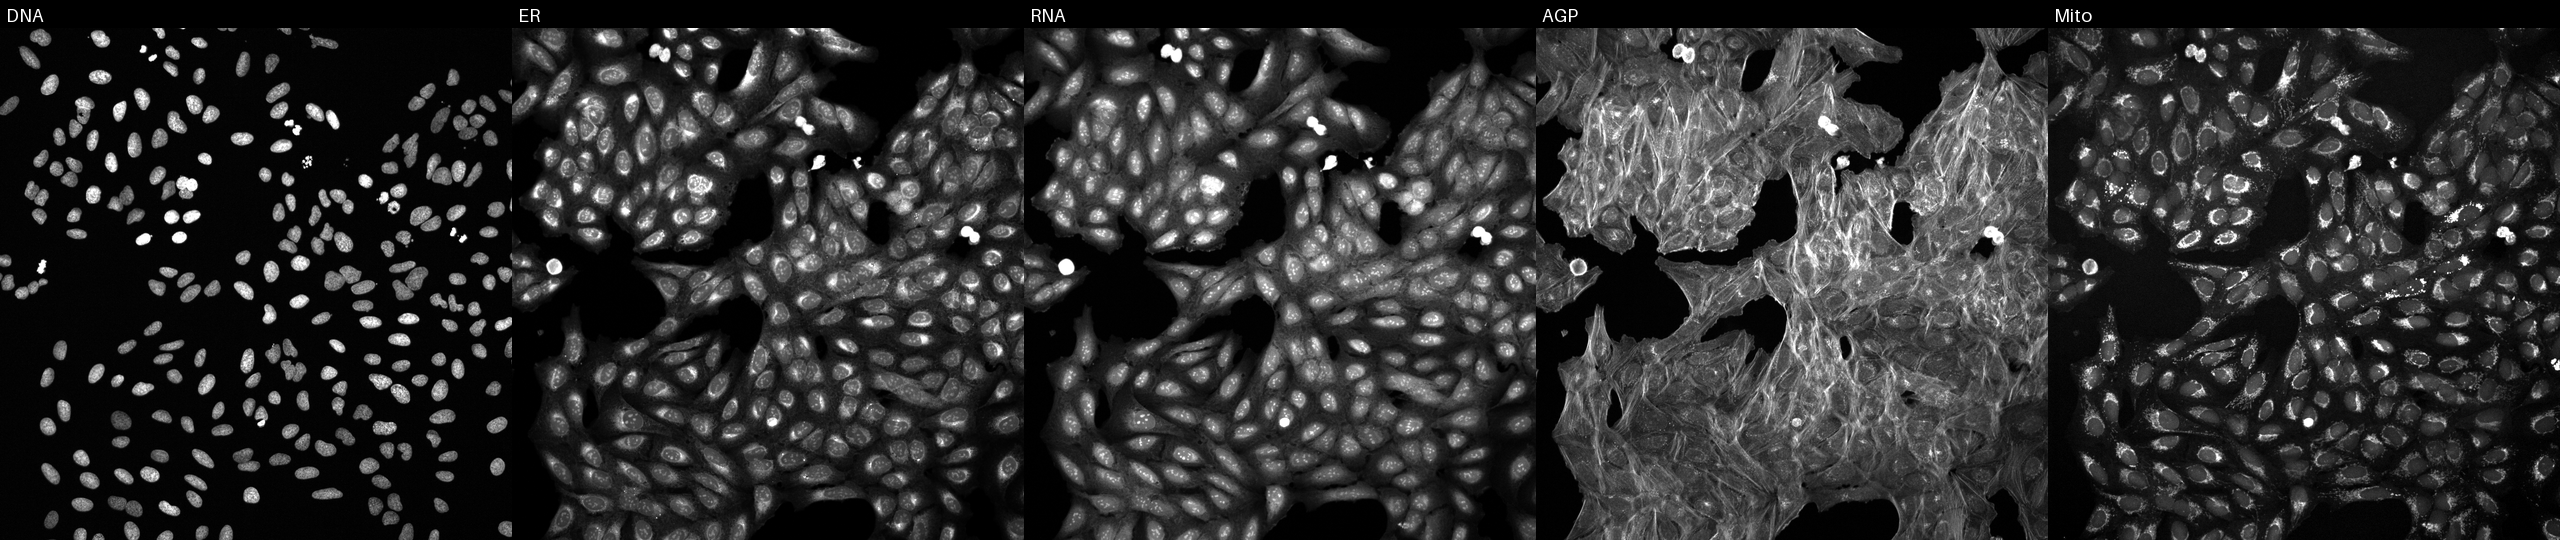
JUMP Cell Painting — TARGET2 plate. U2OS cells exposed to DMSO alone as a negative control (JUMP id JCP2022_033924). Channels (left→right): DNA (nuclei); ER (endoplasmic reticulum); RNA (nucleoli and cytoplasmic RNA); AGP (actin cytoskeleton, Golgi, and plasma membrane); Mito (mitochondria).